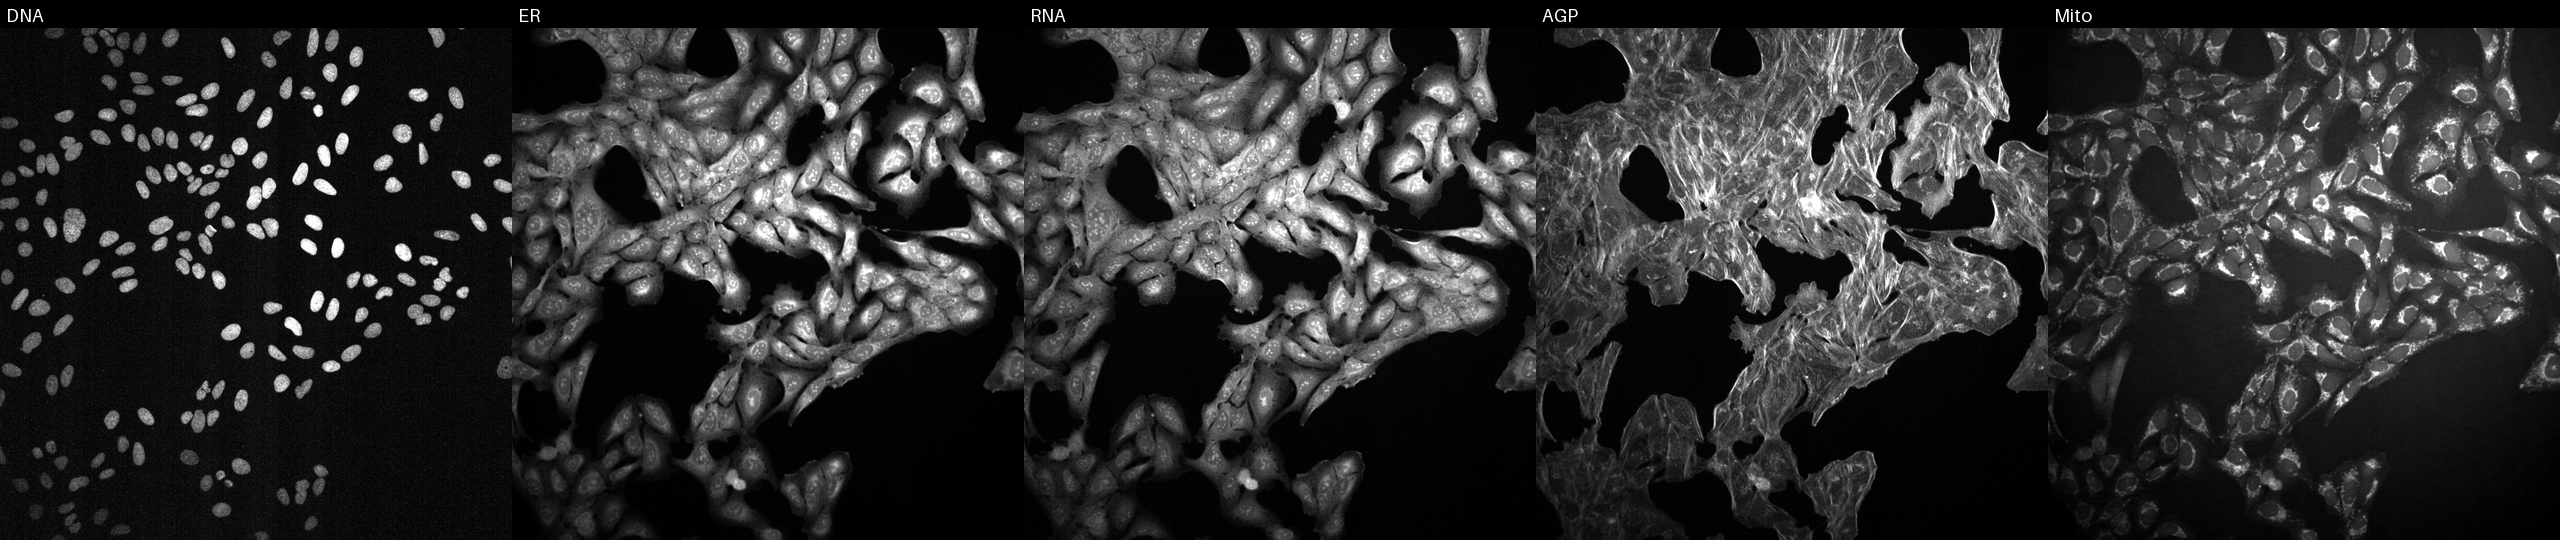
Five-channel Cell Painting image of U2OS cells exposed to a small-molecule compound. Panels show, left to right, Hoechst 33342, concanavalin A, SYTO 14, phalloidin and WGA, MitoTracker.